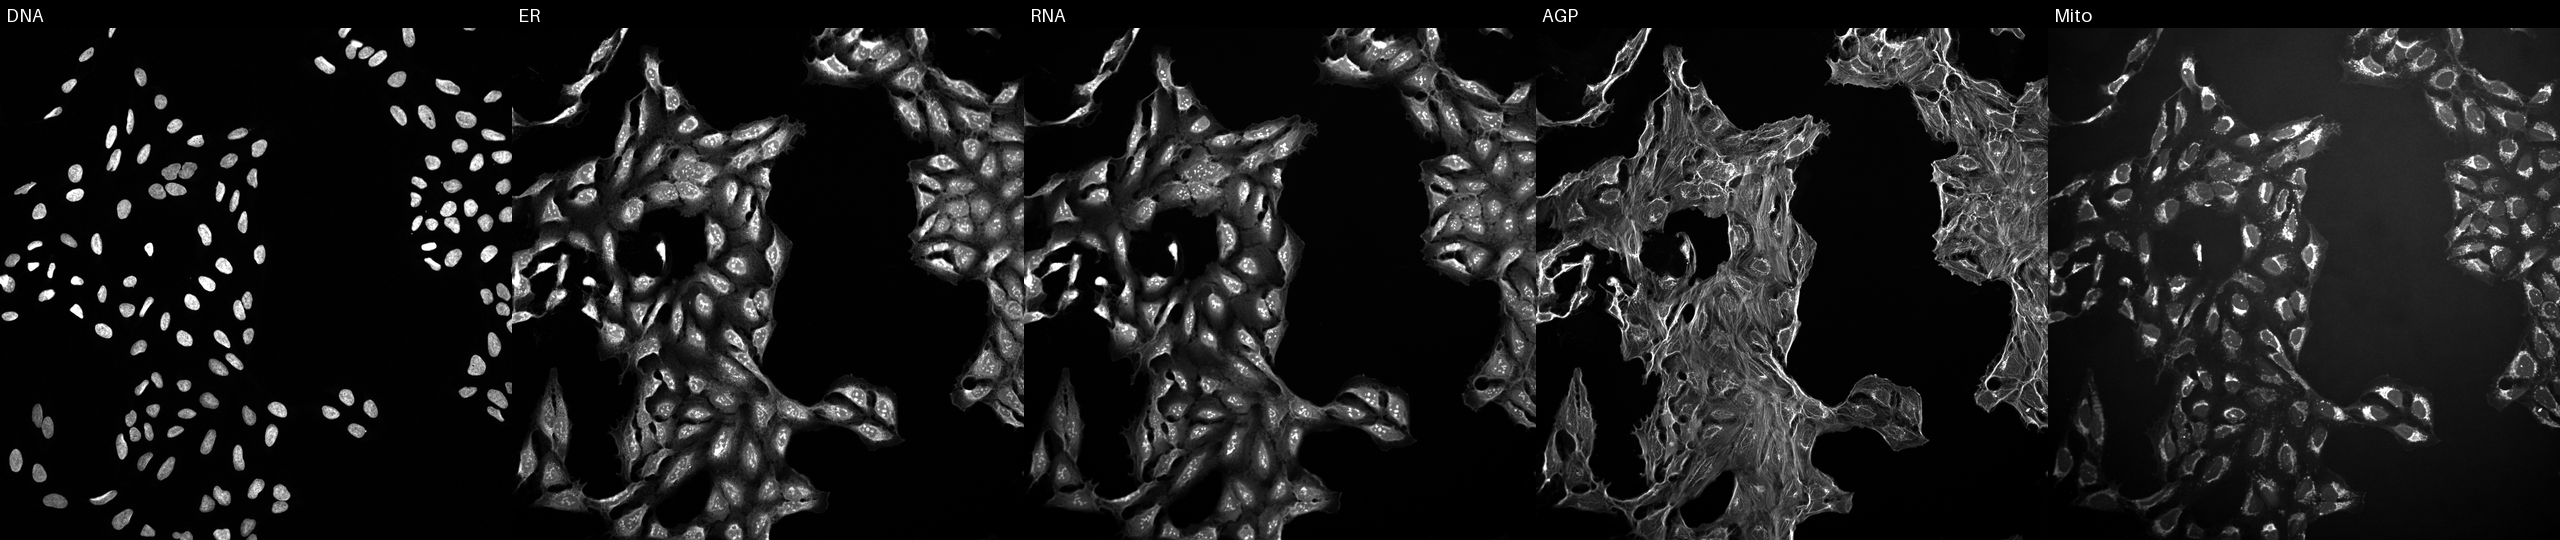
U2OS cells, Cell Painting assay, treated with a small-molecule compound. Channels (left→right): DNA, ER, RNA, AGP, and Mito. Each panel is percentile-stretched 16-bit fluorescence. Source 10, plate Dest210726-160150, well B05.